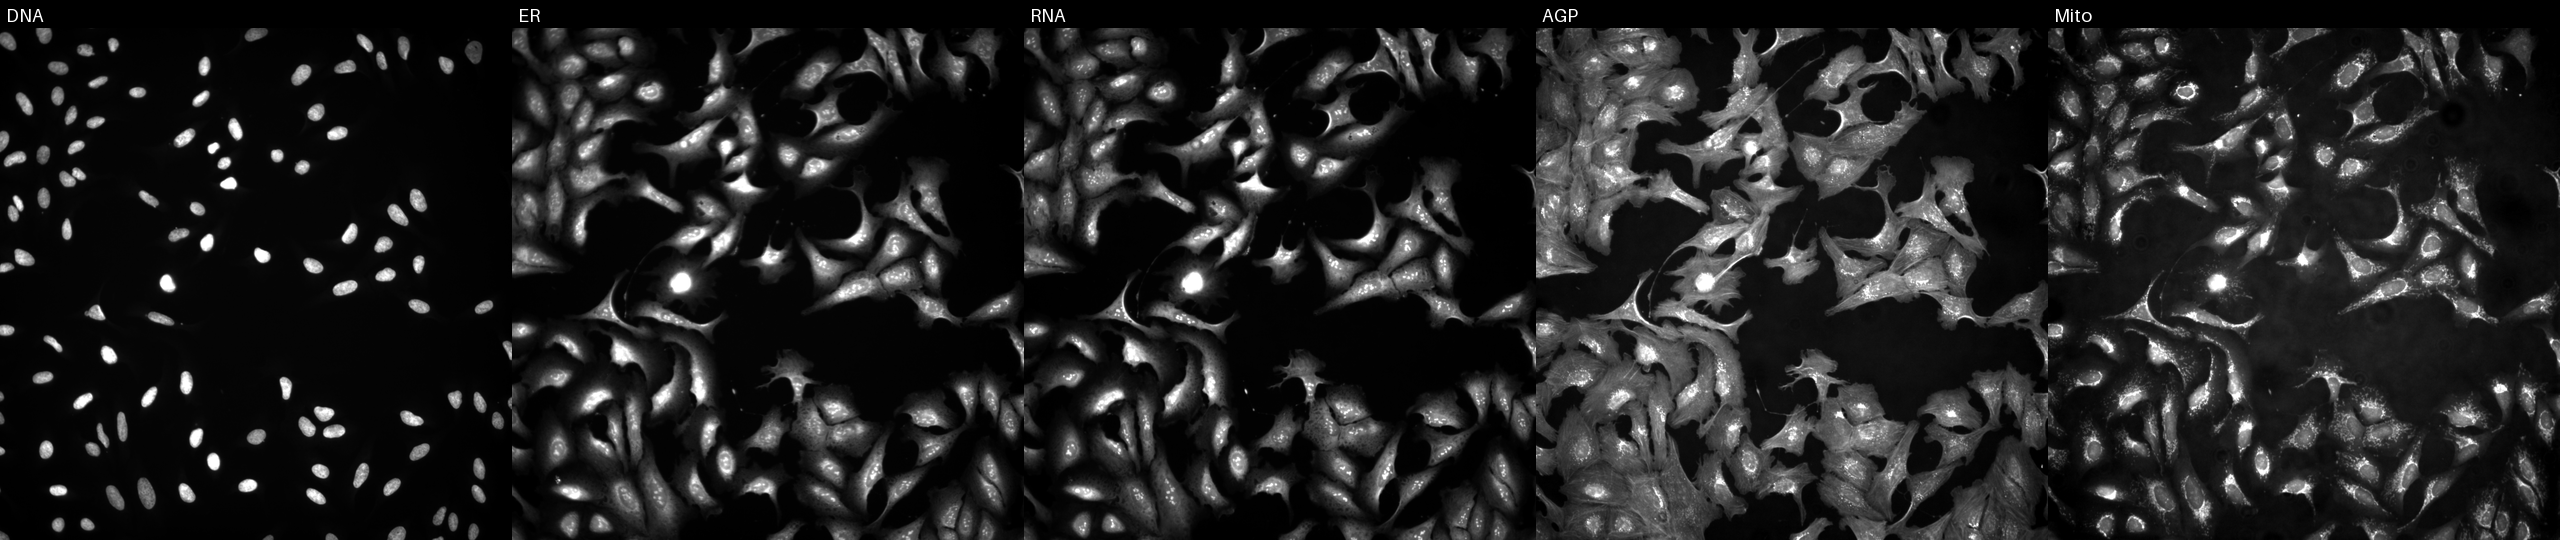
This image strip shows the five Cell Painting channels for a single field of U2OS cells with PIM3 overexpressed (ORF) (JUMP id JCP2022_909454). The five panels, left to right, show Hoechst 33342, concanavalin A, SYTO 14, phalloidin and WGA, MitoTracker. Source 4, plate BR00123945, well D06.